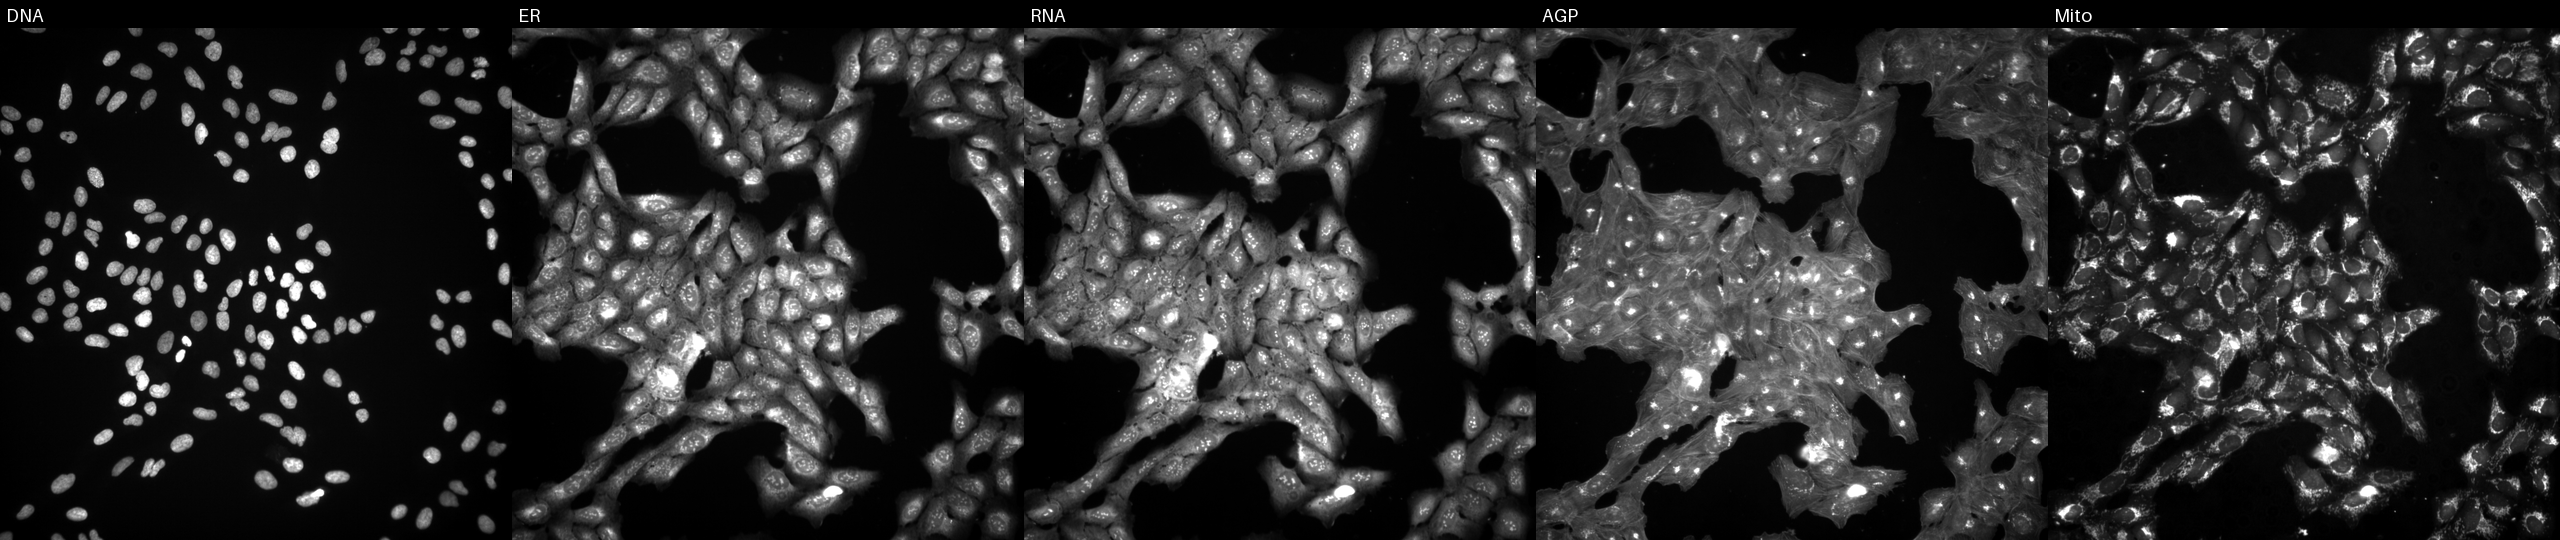
High-content fluorescence microscopy (Cell Painting). Cell line: U2OS. Perturbation: exposed to a small-molecule compound (InChIKey SHZKQBHERIJWAO-UHFFFAOYSA-N). The five panels, left to right, show DNA (nuclei); ER (endoplasmic reticulum); RNA (nucleoli and cytoplasmic RNA); AGP (actin cytoskeleton, Golgi, and plasma membrane); Mito (mitochondria). Source 3, plate JCPQC052, well P05.